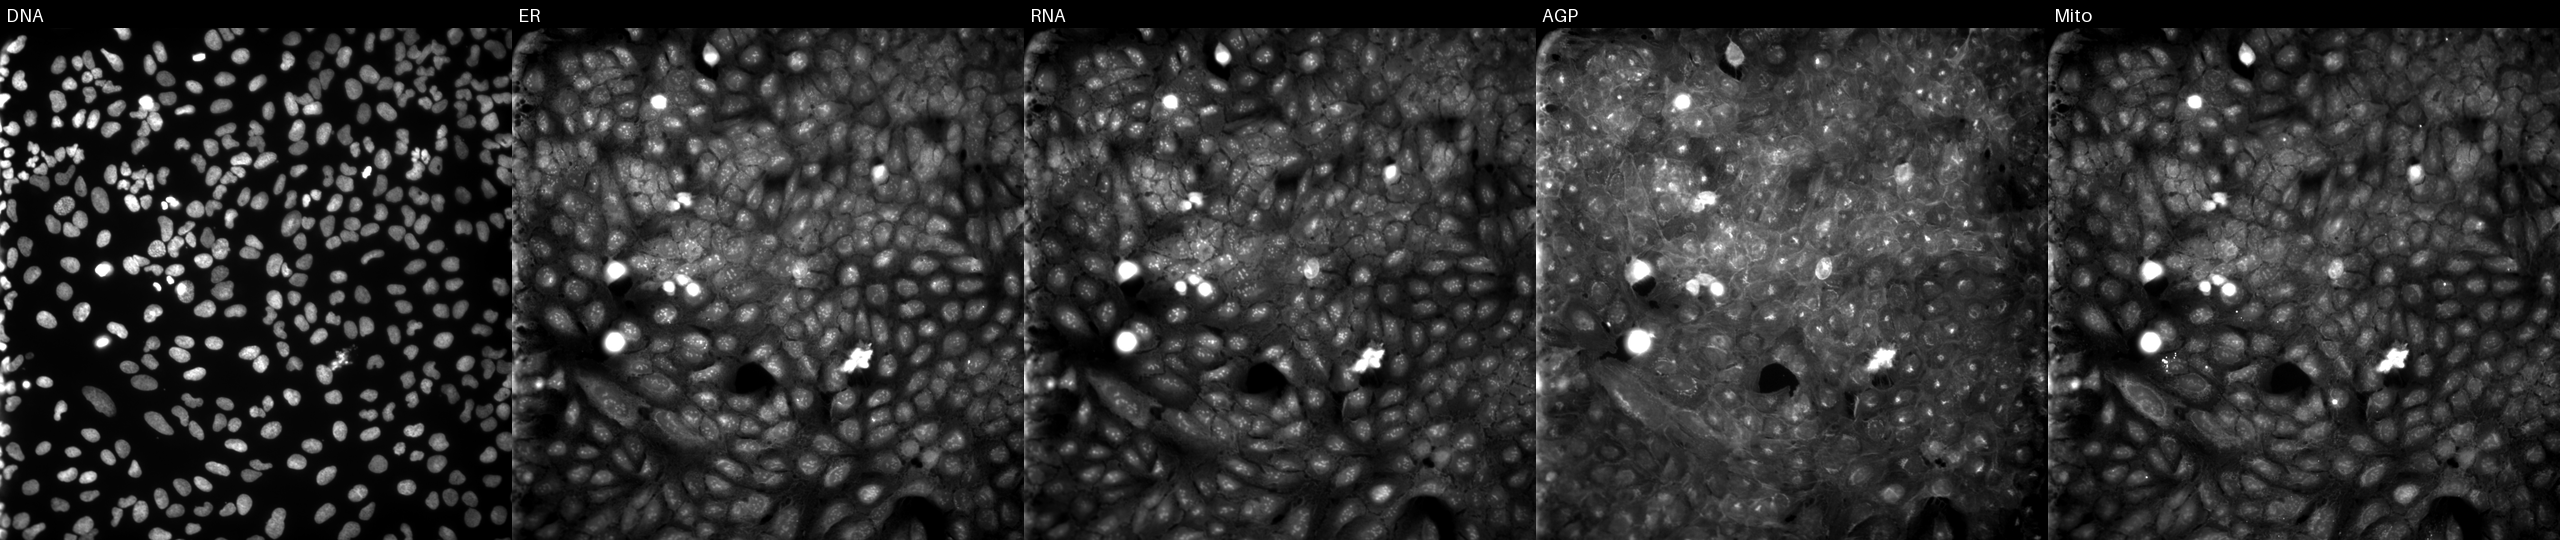
Five-channel Cell Painting image of U2OS cells perturbed with a small-molecule compound (JUMP id JCP2022_098041). The five panels, left to right, show Hoechst 33342, concanavalin A, SYTO 14, phalloidin and WGA, MitoTracker.